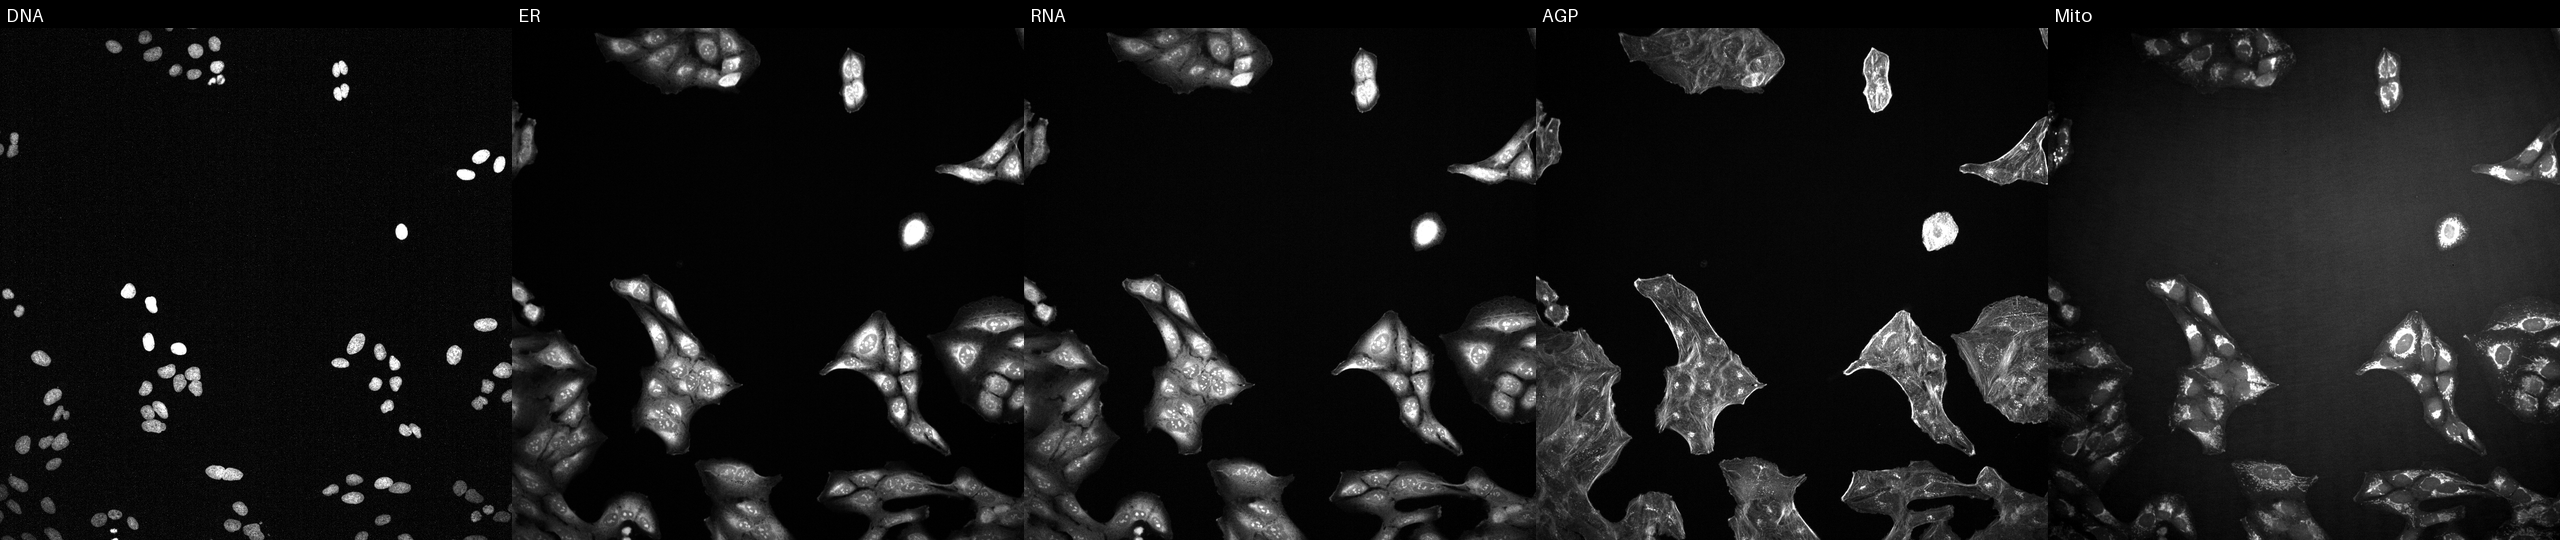
This image strip shows the five Cell Painting channels for a single field of U2OS cells treated with a small-molecule compound (InChIKey YYOOFJZTRCPVFD-UHFFFAOYSA-N). Channels (left→right): DNA, ER, RNA, AGP, and Mito.